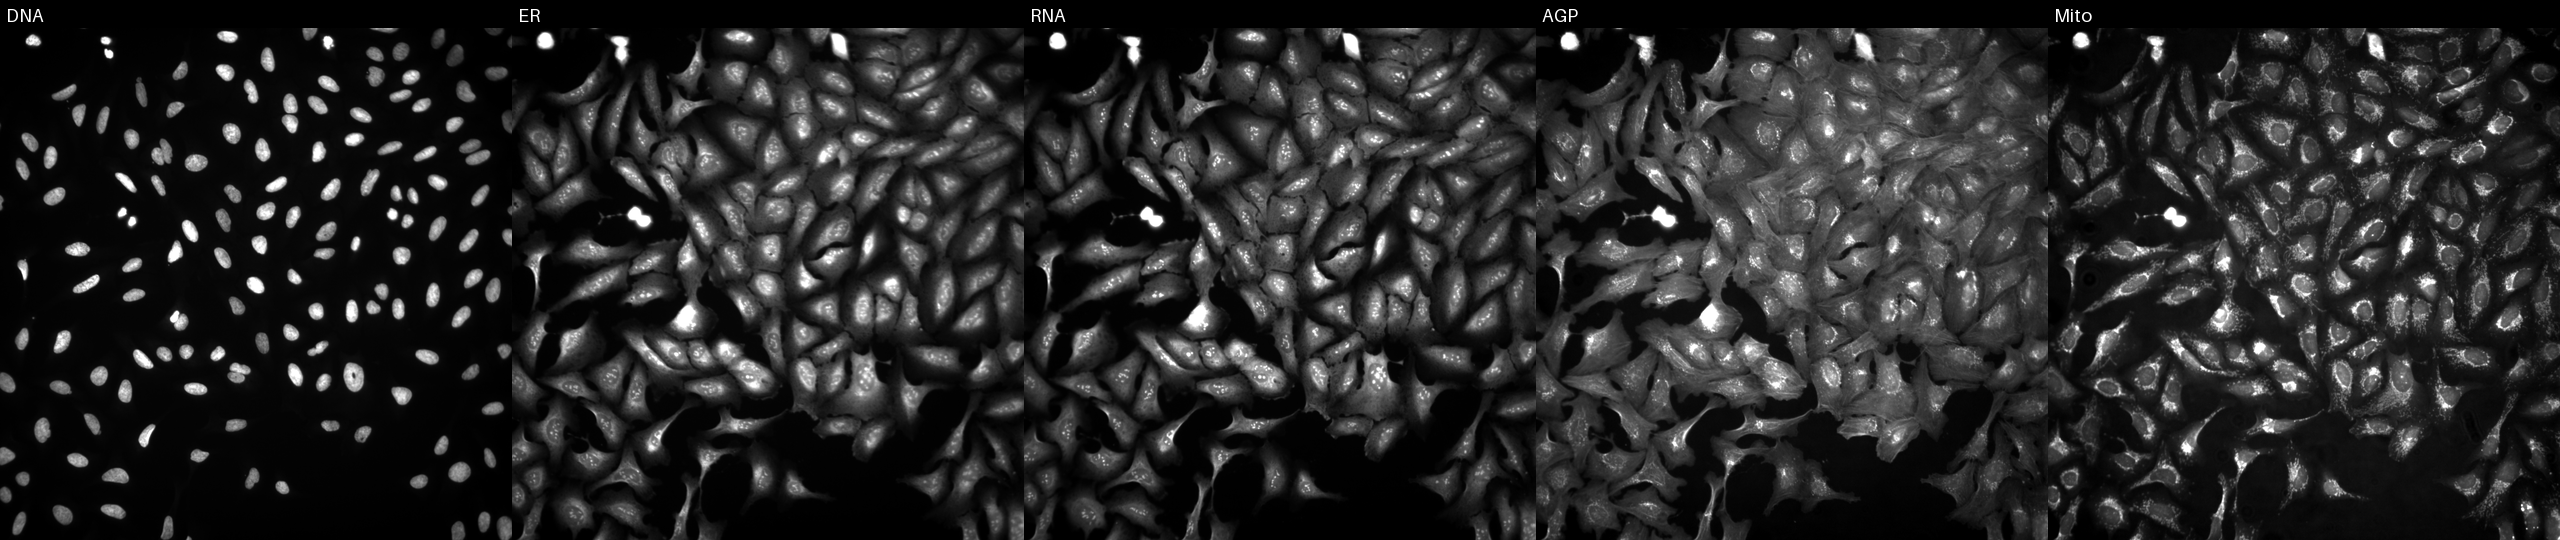
High-content fluorescence microscopy (Cell Painting). Cell line: U2OS. Perturbation: with RPL37A overexpressed (ORF) (JUMP id JCP2022_914568). From left to right: Hoechst 33342, concanavalin A, SYTO 14, phalloidin and WGA, MitoTracker. Source 4, plate BR00124787, well E20.